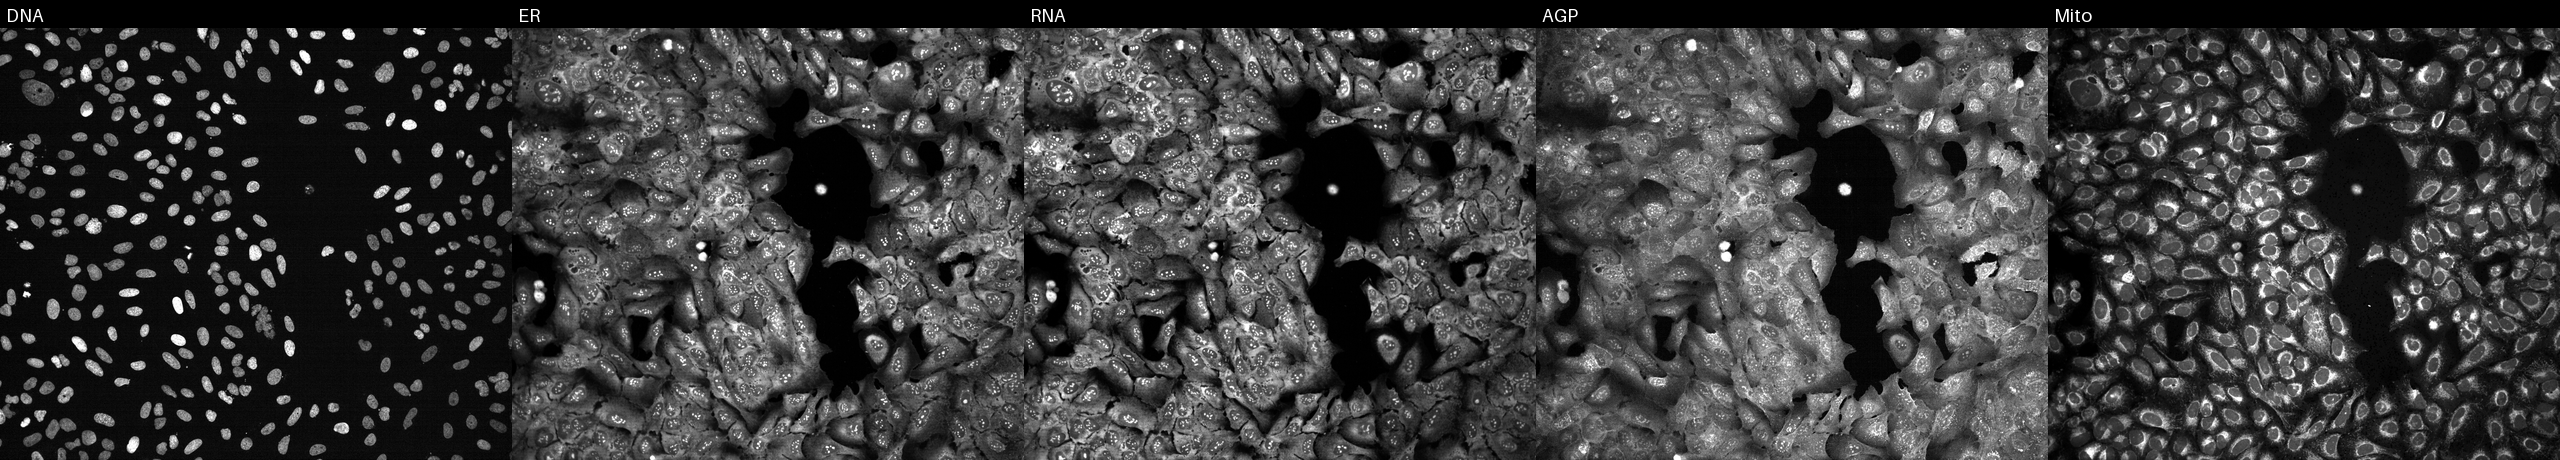
JUMP Cell Painting — CRISPR plate. U2OS cells CRISPR-edited to disrupt DHX9. The five panels, left to right, show DNA (nuclei); ER (endoplasmic reticulum); RNA (nucleoli and cytoplasmic RNA); AGP (actin cytoskeleton, Golgi, and plasma membrane); Mito (mitochondria).